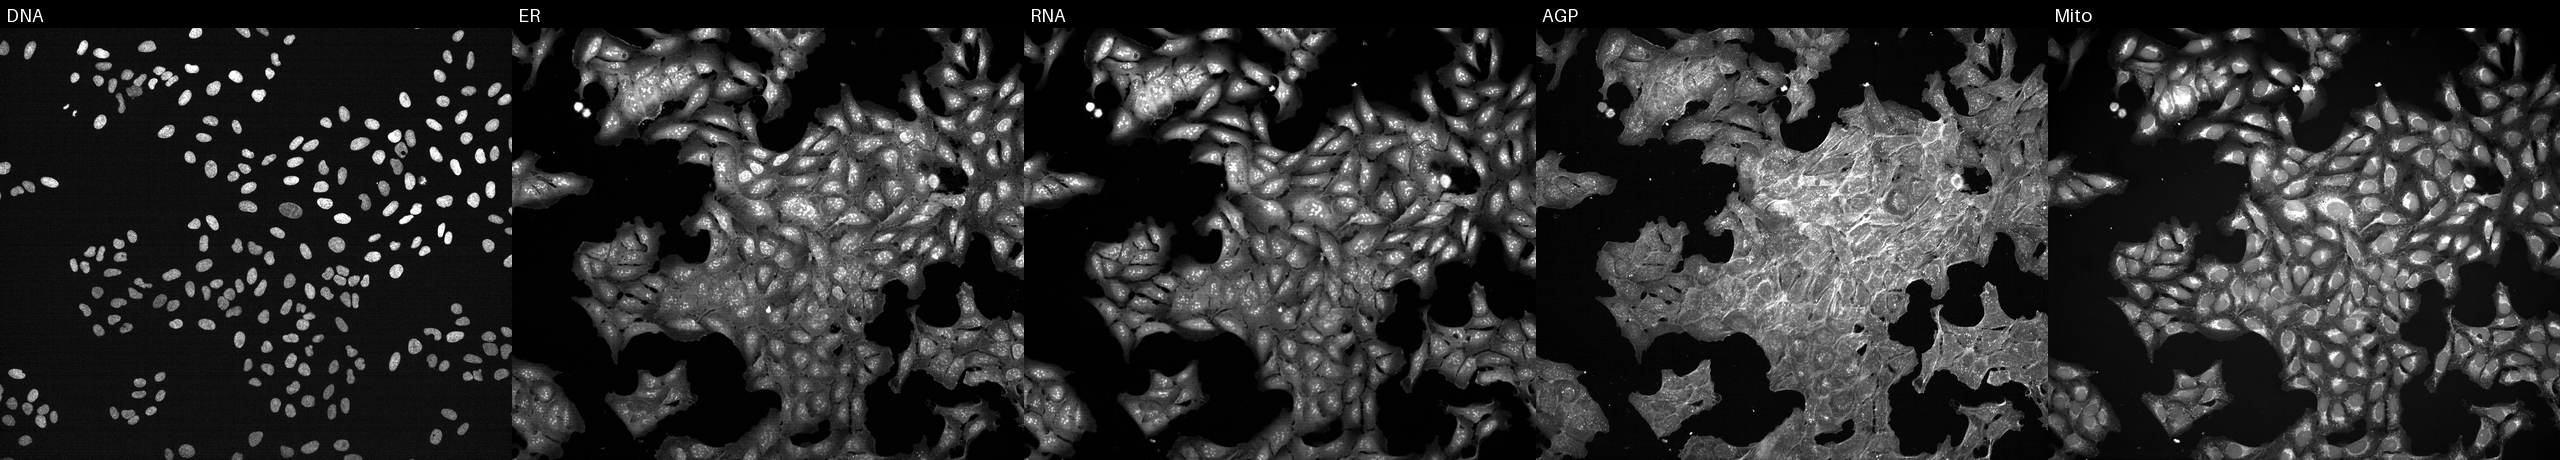
JUMP Cell Painting — TARGET2 plate. U2OS cells exposed to DMSO alone as a negative control. The five panels, left to right, show DNA (nuclei); ER (endoplasmic reticulum); RNA (nucleoli and cytoplasmic RNA); AGP (actin cytoskeleton, Golgi, and plasma membrane); Mito (mitochondria). Source 7, plate CP2-SC1-25, well O11.